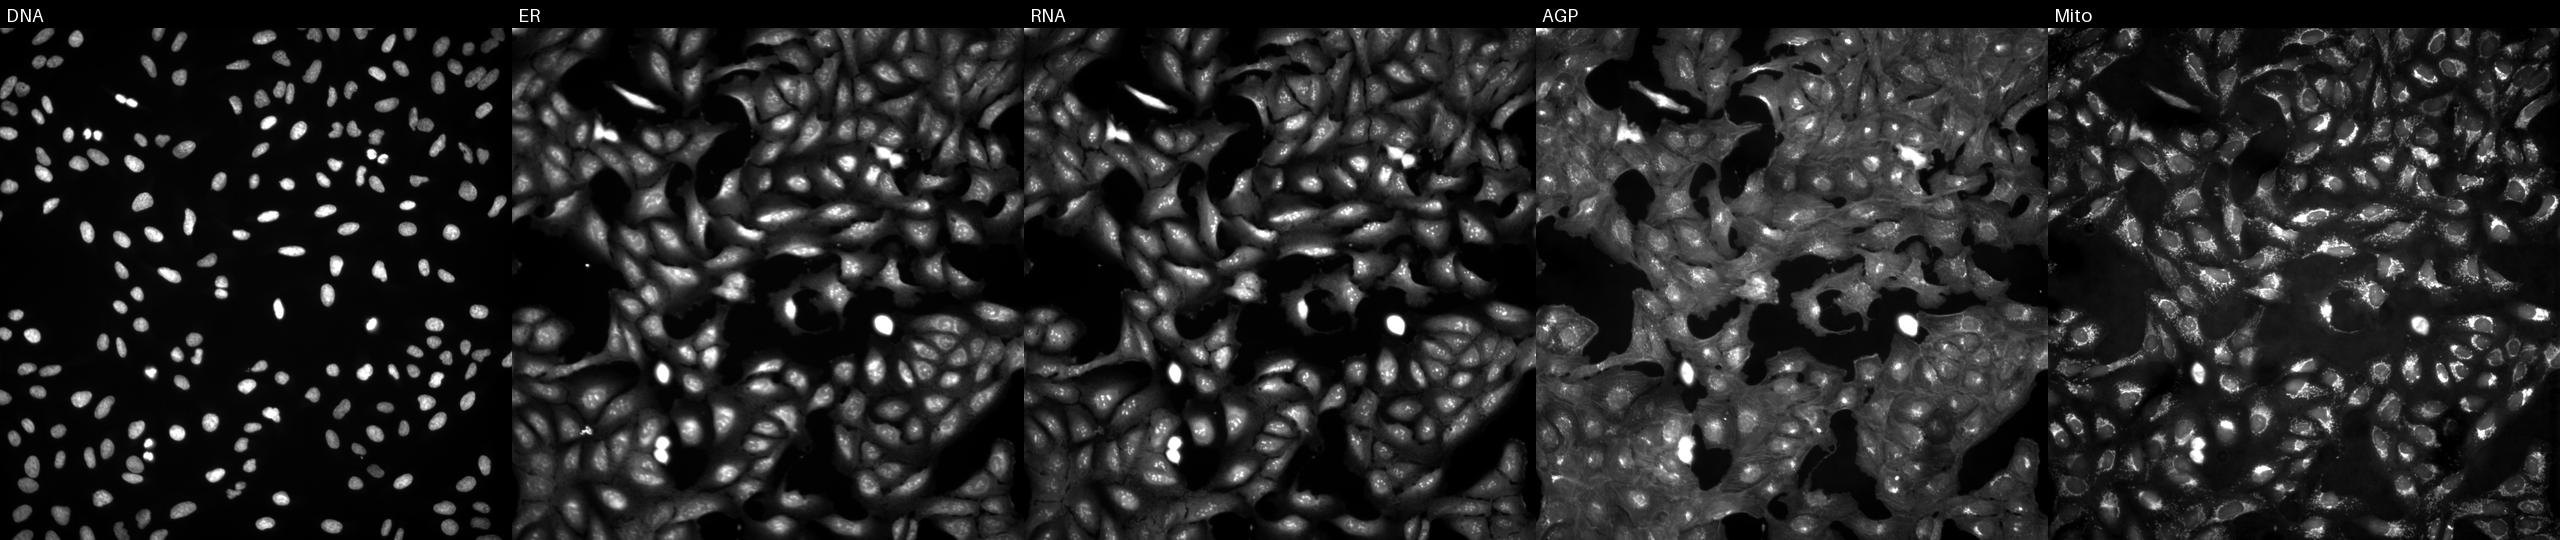
Channels (left→right): Hoechst 33342, concanavalin A, SYTO 14, phalloidin and WGA, MitoTracker. U2OS osteosarcoma cells untreated (empty-well control). Cell Painting assay, JUMP-CP dataset.